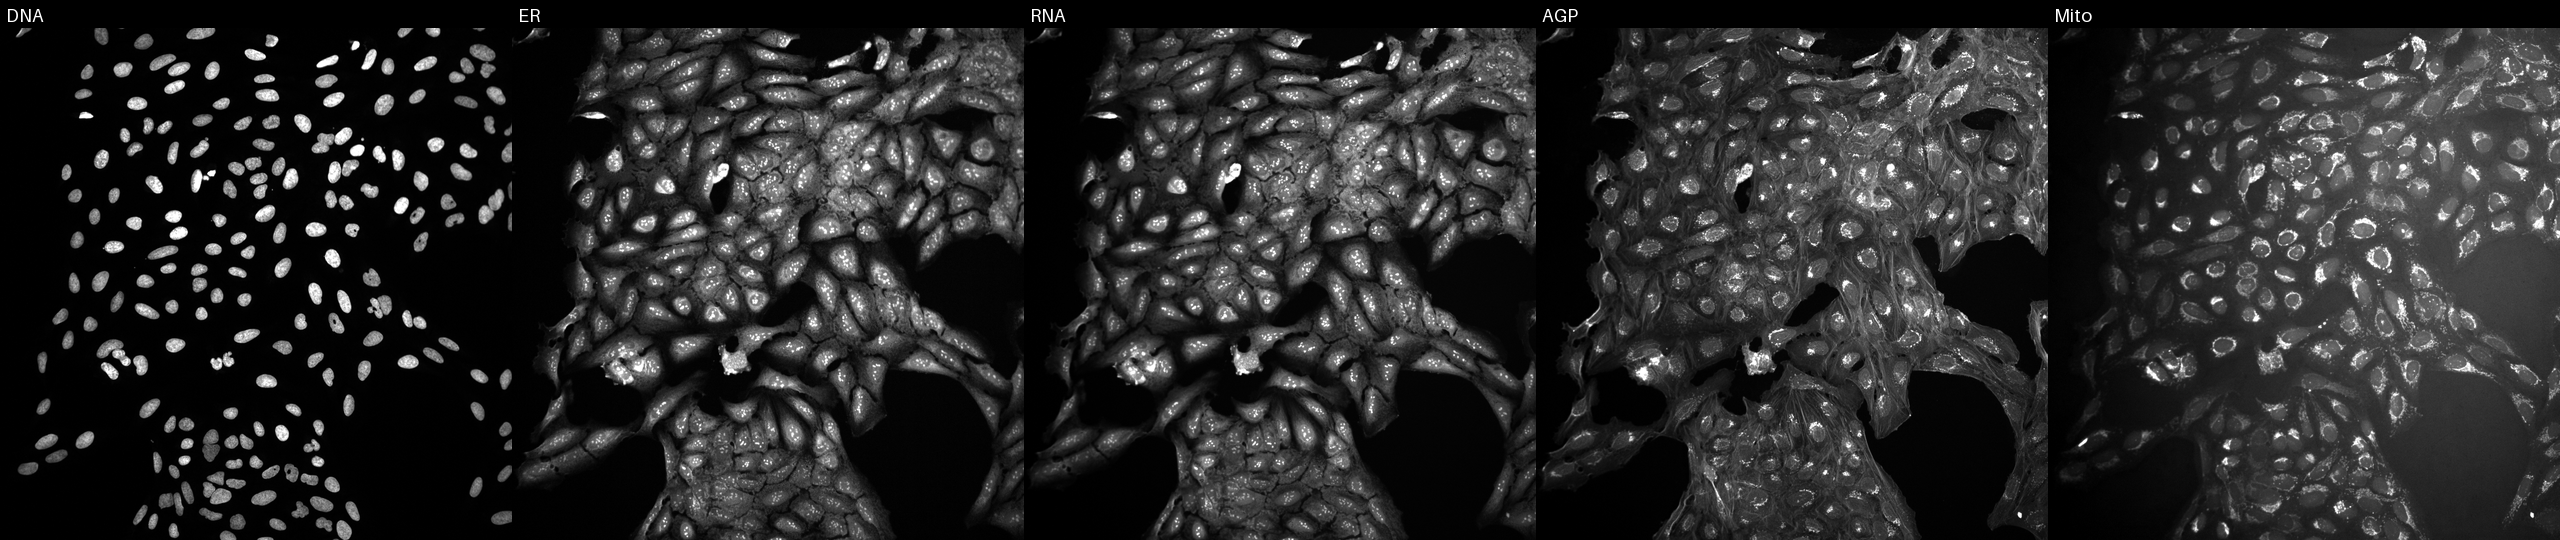
From left to right: DNA, ER, RNA, AGP, and Mito. U2OS osteosarcoma cells perturbed with a small-molecule compound (JUMP id JCP2022_009179). Cell Painting assay, JUMP-CP dataset. Source 10, plate Dest210531-152149, well I22.